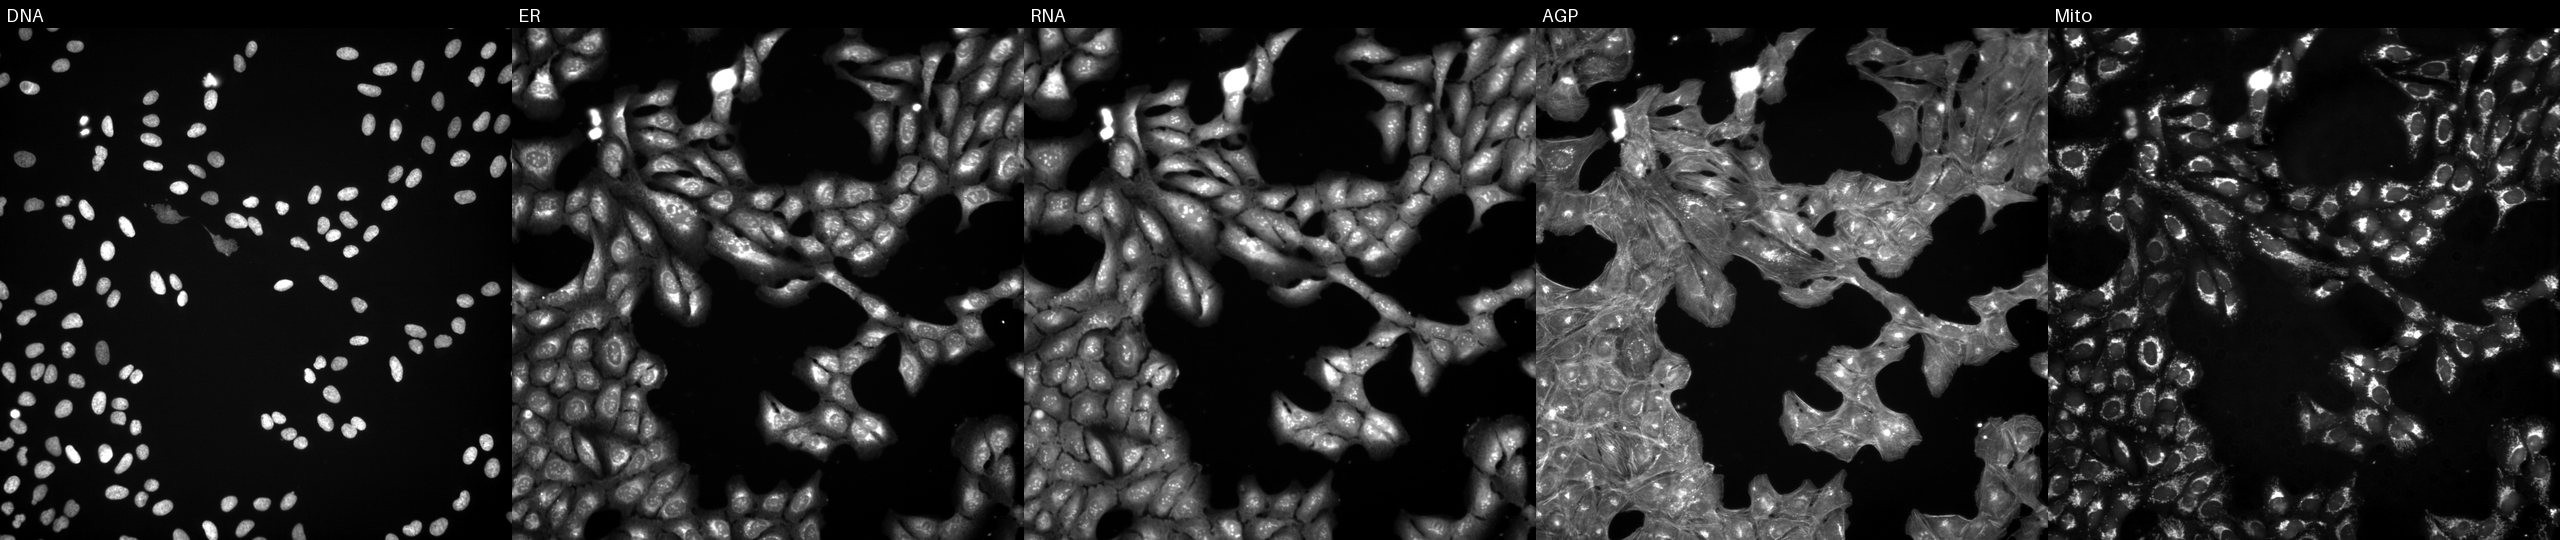
JUMP Cell Painting — TARGET2 plate. U2OS cells treated with a small-molecule compound (InChIKey ODUOJXZPIYUATO-UHFFFAOYSA-N). Channels (left→right): DNA, ER, RNA, AGP, and Mito. Source 3, plate JCPQC053, well F20.